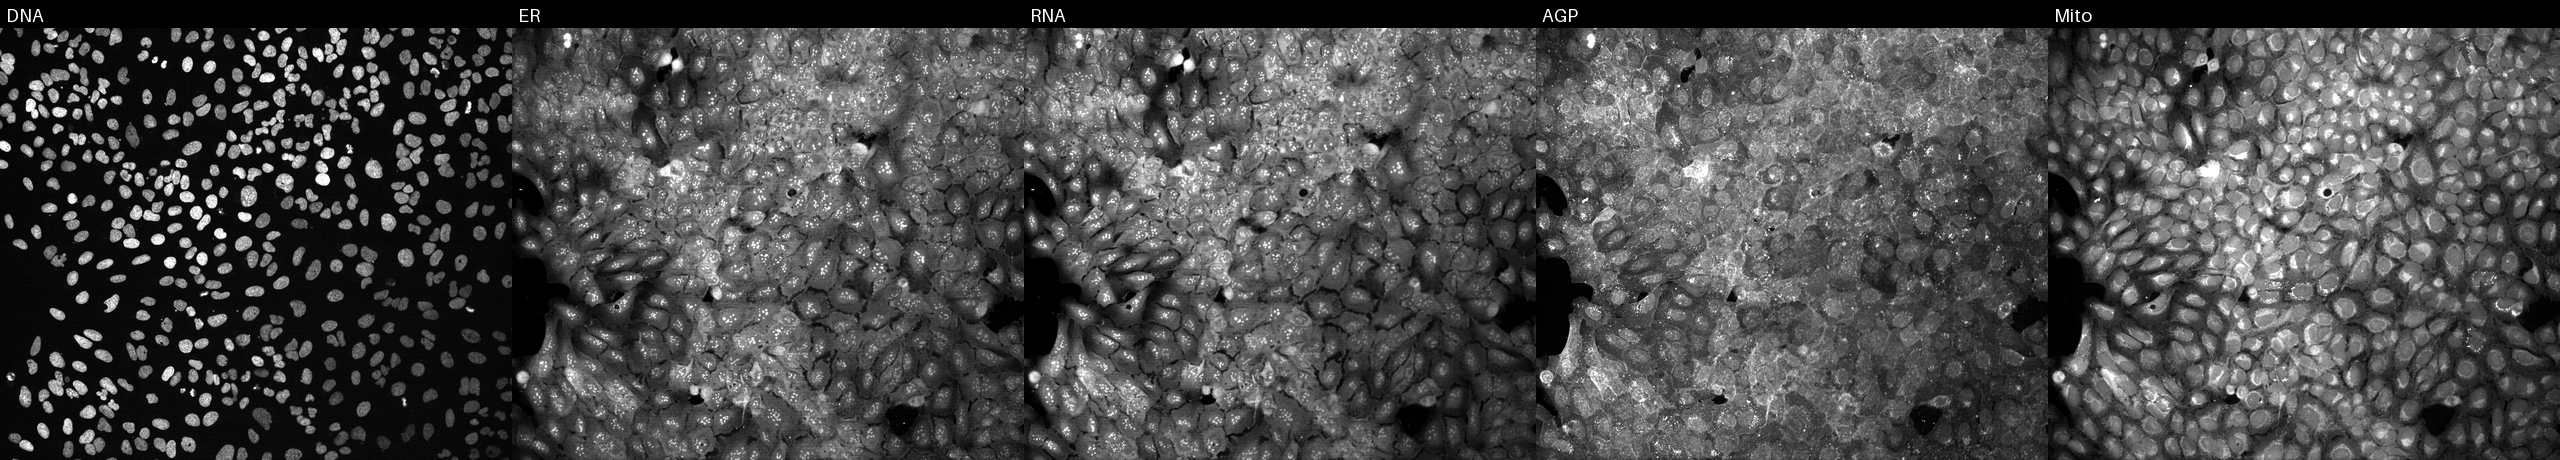
This image strip shows the five Cell Painting channels for a single field of U2OS cells CRISPR-edited to disrupt ST6GAL1 (JUMP id JCP2022_806803). Channels (left→right): DNA, ER, RNA, AGP, and Mito.